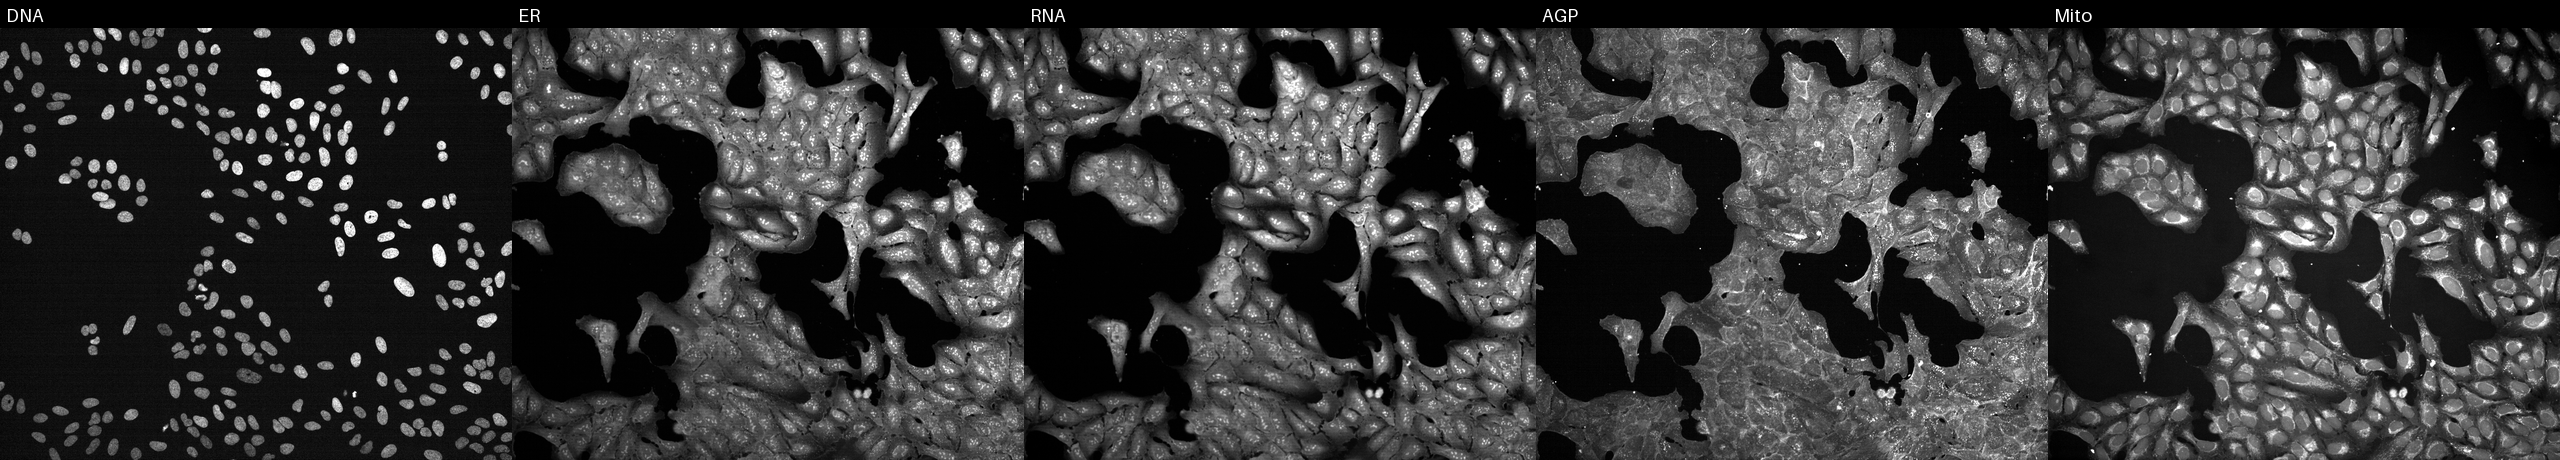
U2OS cells, Cell Painting assay, exposed to a small-molecule compound (InChIKey WPEWQEMJFLWMLV-UHFFFAOYSA-N). Panels show, left to right, DNA (nuclei); ER (endoplasmic reticulum); RNA (nucleoli and cytoplasmic RNA); AGP (actin cytoskeleton, Golgi, and plasma membrane); Mito (mitochondria). Each panel is percentile-stretched 16-bit fluorescence.